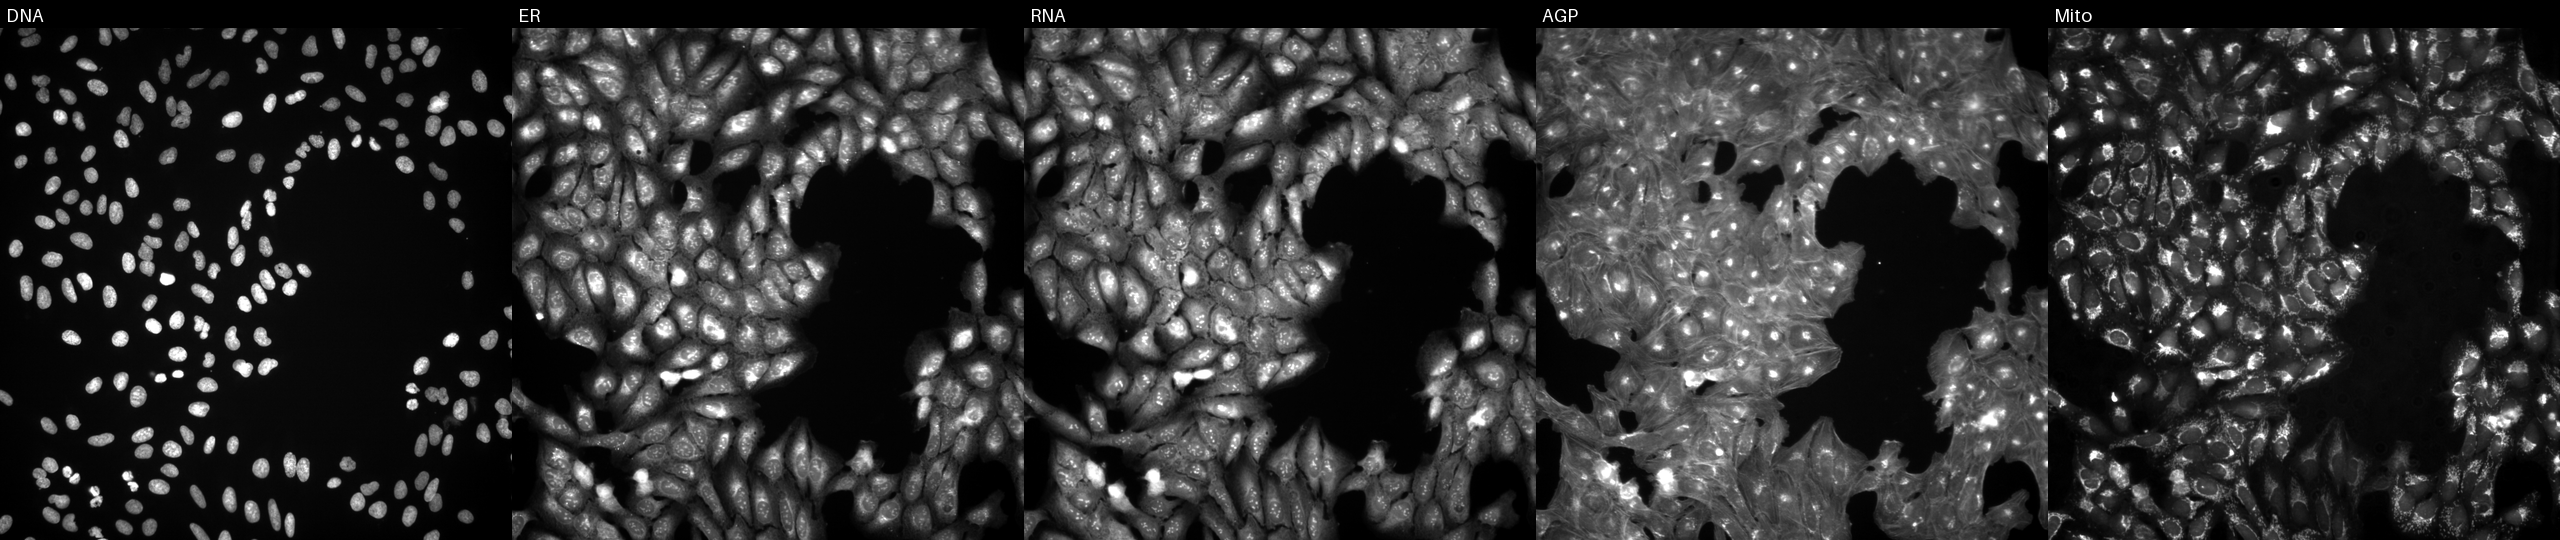
High-content fluorescence microscopy (Cell Painting). Cell line: U2OS. Perturbation: treated with a small-molecule compound (InChIKey UZDORQWMYRRLQV-UHFFFAOYSA-N) (JUMP id JCP2022_092464). Panels show, left to right, DNA (nuclei); ER (endoplasmic reticulum); RNA (nucleoli and cytoplasmic RNA); AGP (actin cytoskeleton, Golgi, and plasma membrane); Mito (mitochondria).